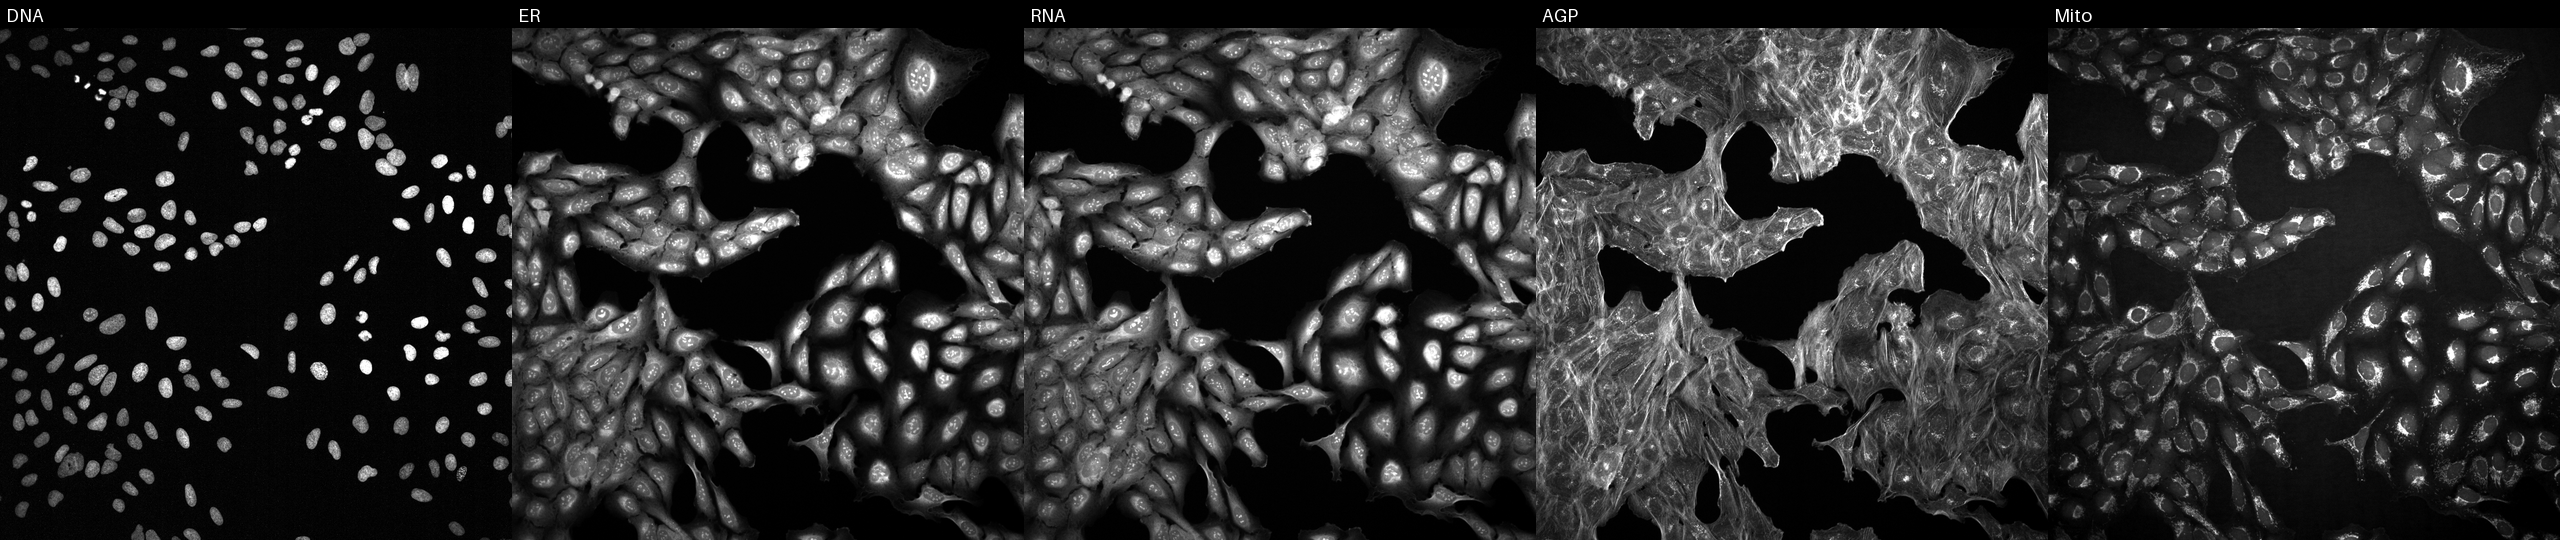
This image strip shows the five Cell Painting channels for a single field of U2OS cells perturbed with a small-molecule compound (InChIKey YVAVNZPYDGEAIE-UHFFFAOYSA-N). Panels show, left to right, DNA, ER, RNA, AGP, and Mito. Source 2, plate 1053601756, well C05.